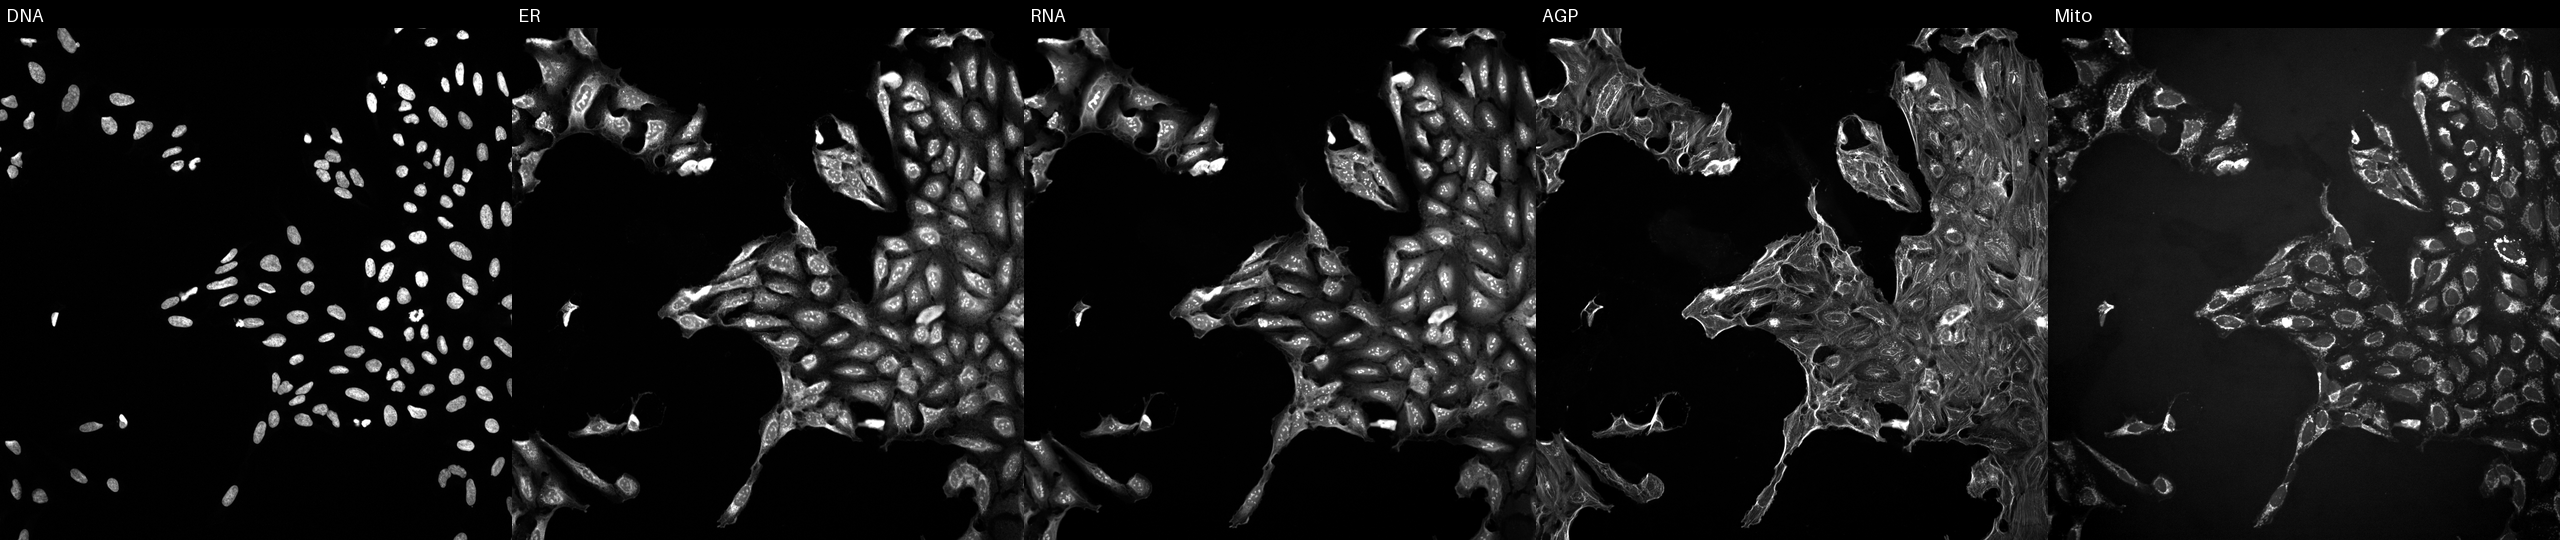
High-content fluorescence microscopy (Cell Painting). Cell line: U2OS. Perturbation: exposed to a small-molecule compound (InChIKey ZIUDADZJCKGWKR-UHFFFAOYSA-N) [SMILES: Cc1cc(-c2ccc3c(c2)CCC3N2CC3(CCN(C(=O)Cc4cn5cc(C)sc5n4)CC3)C2)ncn1]. Panels show, left to right, DNA (nuclei); ER (endoplasmic reticulum); RNA (nucleoli and cytoplasmic RNA); AGP (actin cytoskeleton, Golgi, and plasma membrane); Mito (mitochondria).